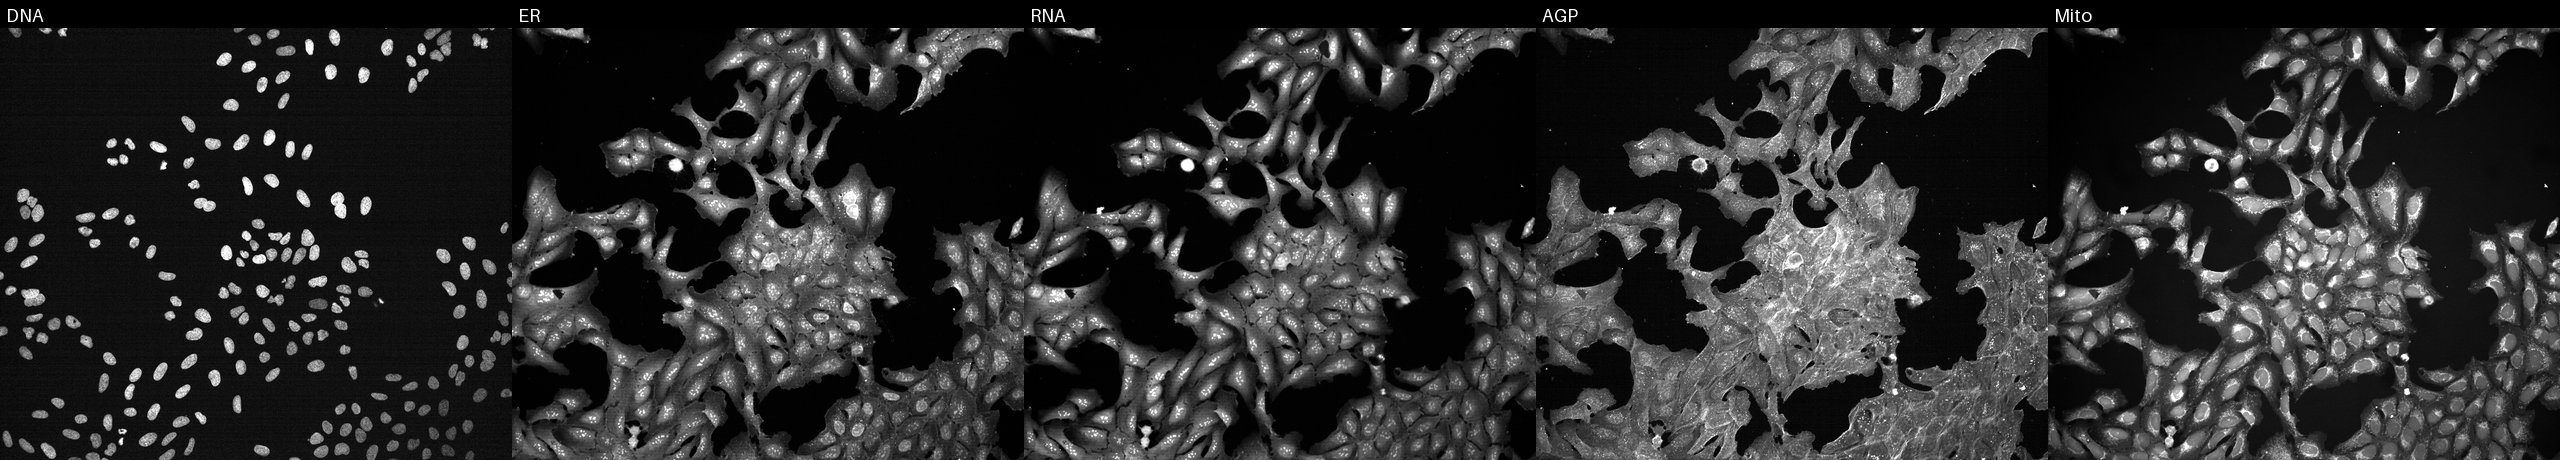
JUMP Cell Painting — TARGET2 plate. U2OS cells treated with DMSO vehicle only (negative control) (JUMP id JCP2022_033924). From left to right: Hoechst 33342, concanavalin A, SYTO 14, phalloidin and WGA, MitoTracker. Source 7, plate CP2-SC1-25, well N19.